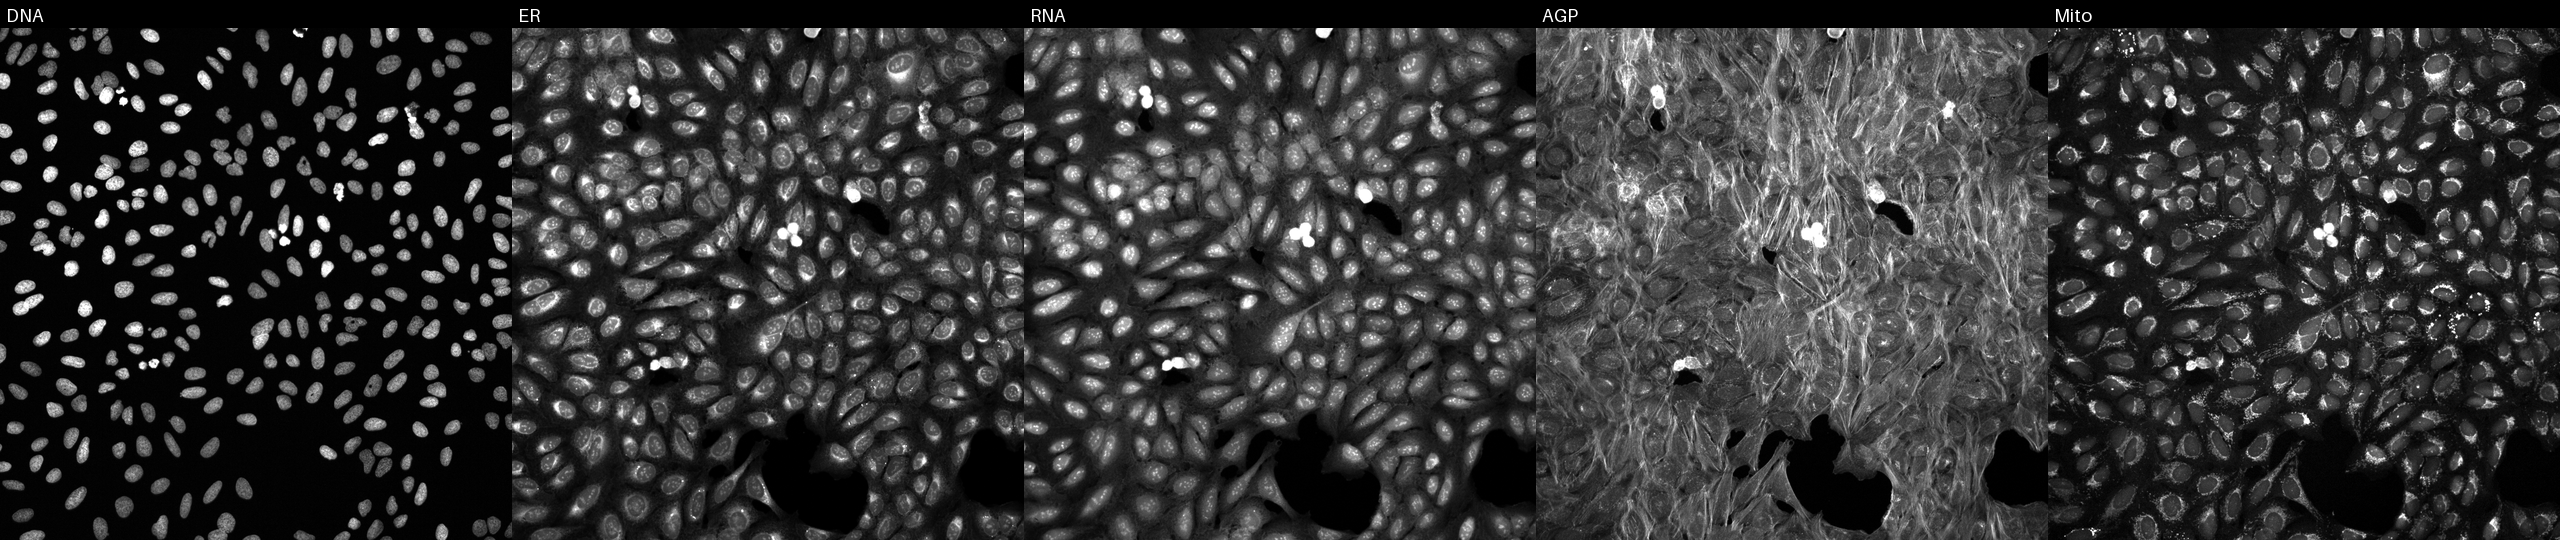
U2OS cells, Cell Painting assay, treated with DMSO vehicle only (negative control) (JUMP id JCP2022_033924). The five panels, left to right, show DNA, ER, RNA, AGP, and Mito. Each panel is percentile-stretched 16-bit fluorescence.